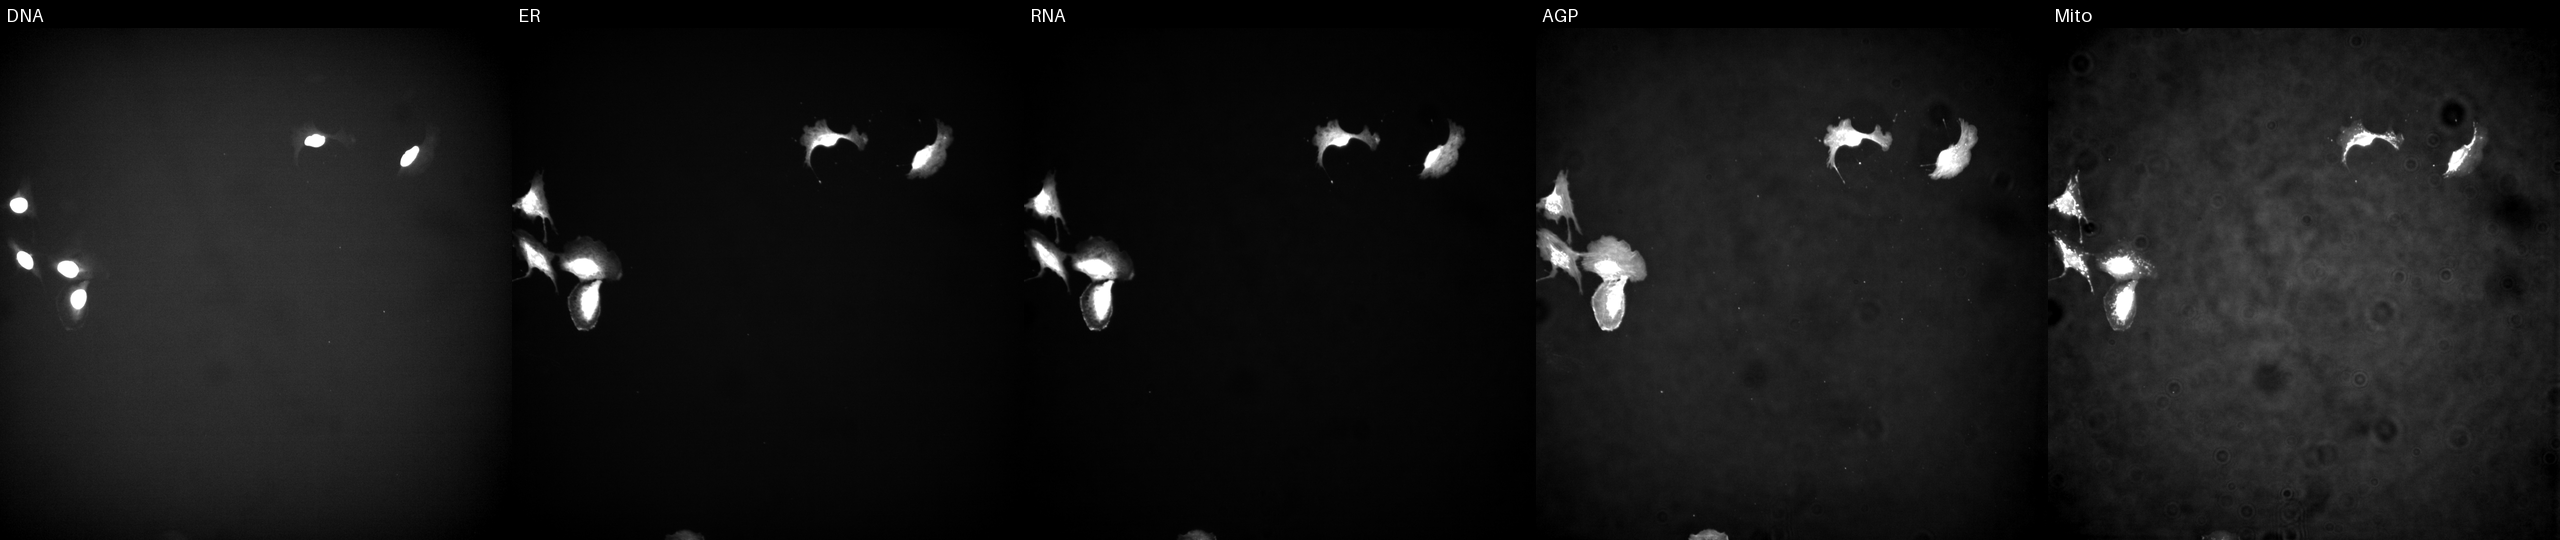
High-content fluorescence microscopy (Cell Painting). Cell line: U2OS. Perturbation: with SCYL1 overexpressed (ORF). Panels show, left to right, DNA, ER, RNA, AGP, and Mito.